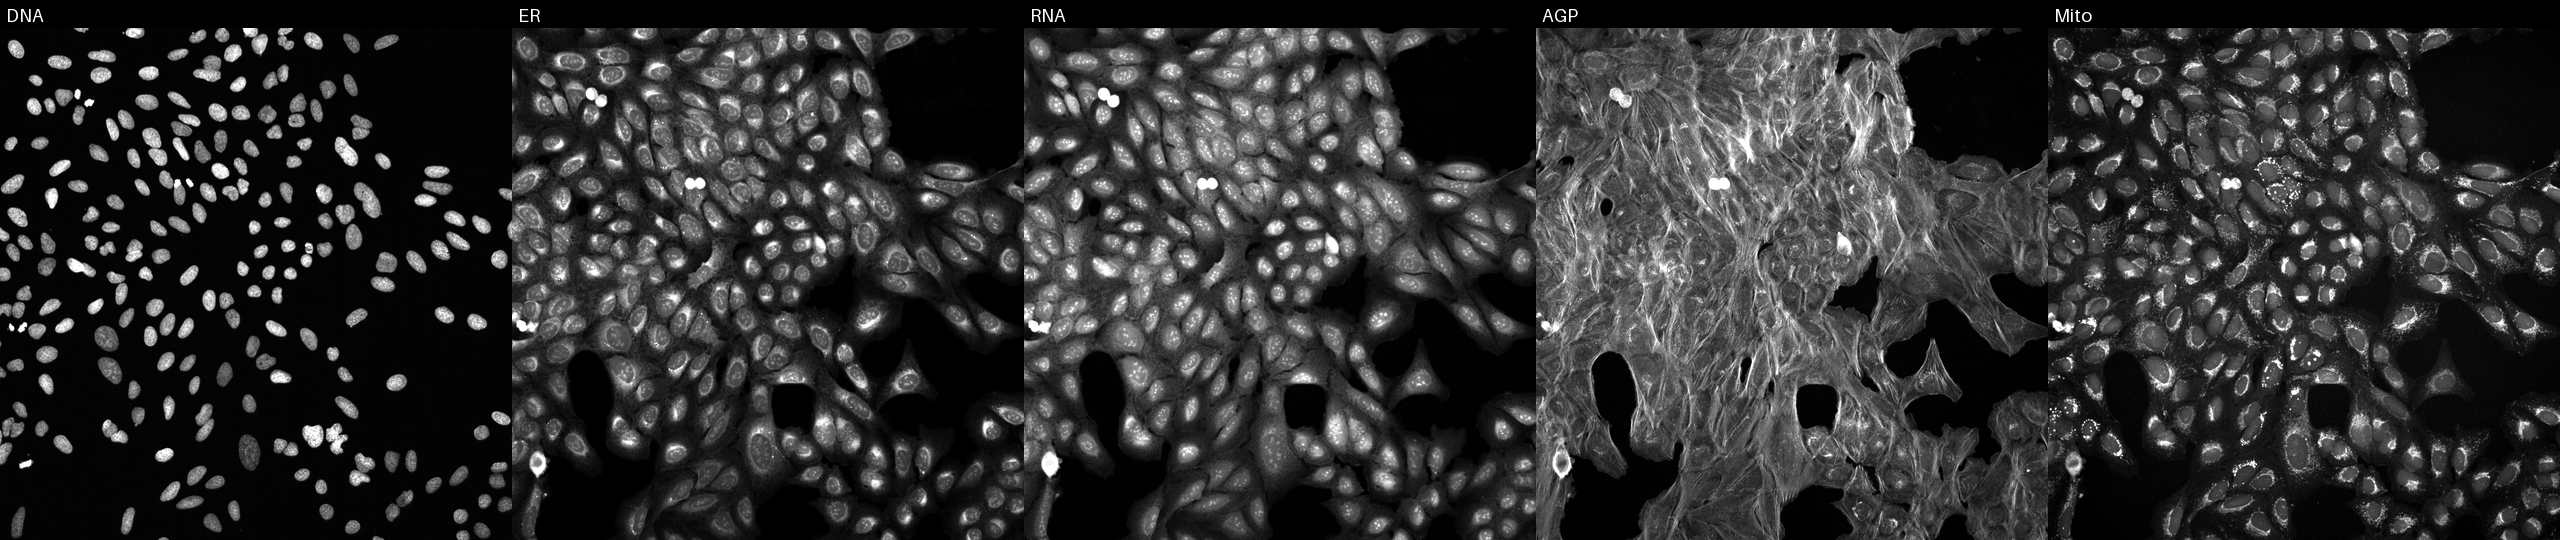
High-content fluorescence microscopy (Cell Painting). Cell line: U2OS. Perturbation: exposed to DMSO alone as a negative control (JUMP id JCP2022_033924). Panels show, left to right, DNA, ER, RNA, AGP, and Mito. Source 6, plate 110000293093, well F24.